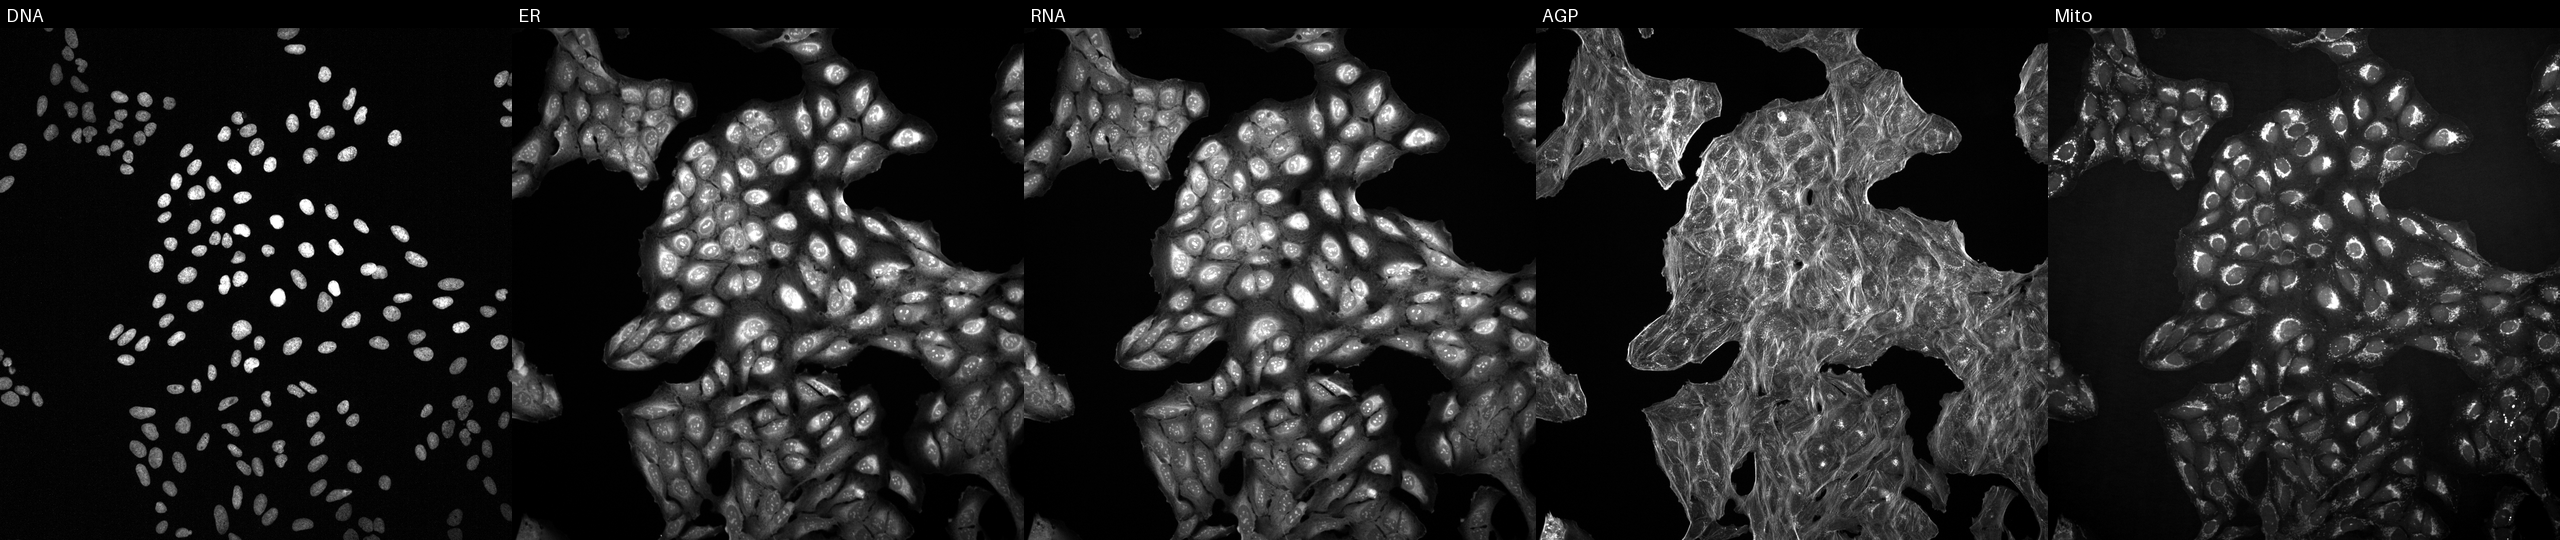
Five-channel Cell Painting image of U2OS cells with an unidentified perturbation (not annotated in JUMP metadata). From left to right: DNA, ER, RNA, AGP, and Mito.